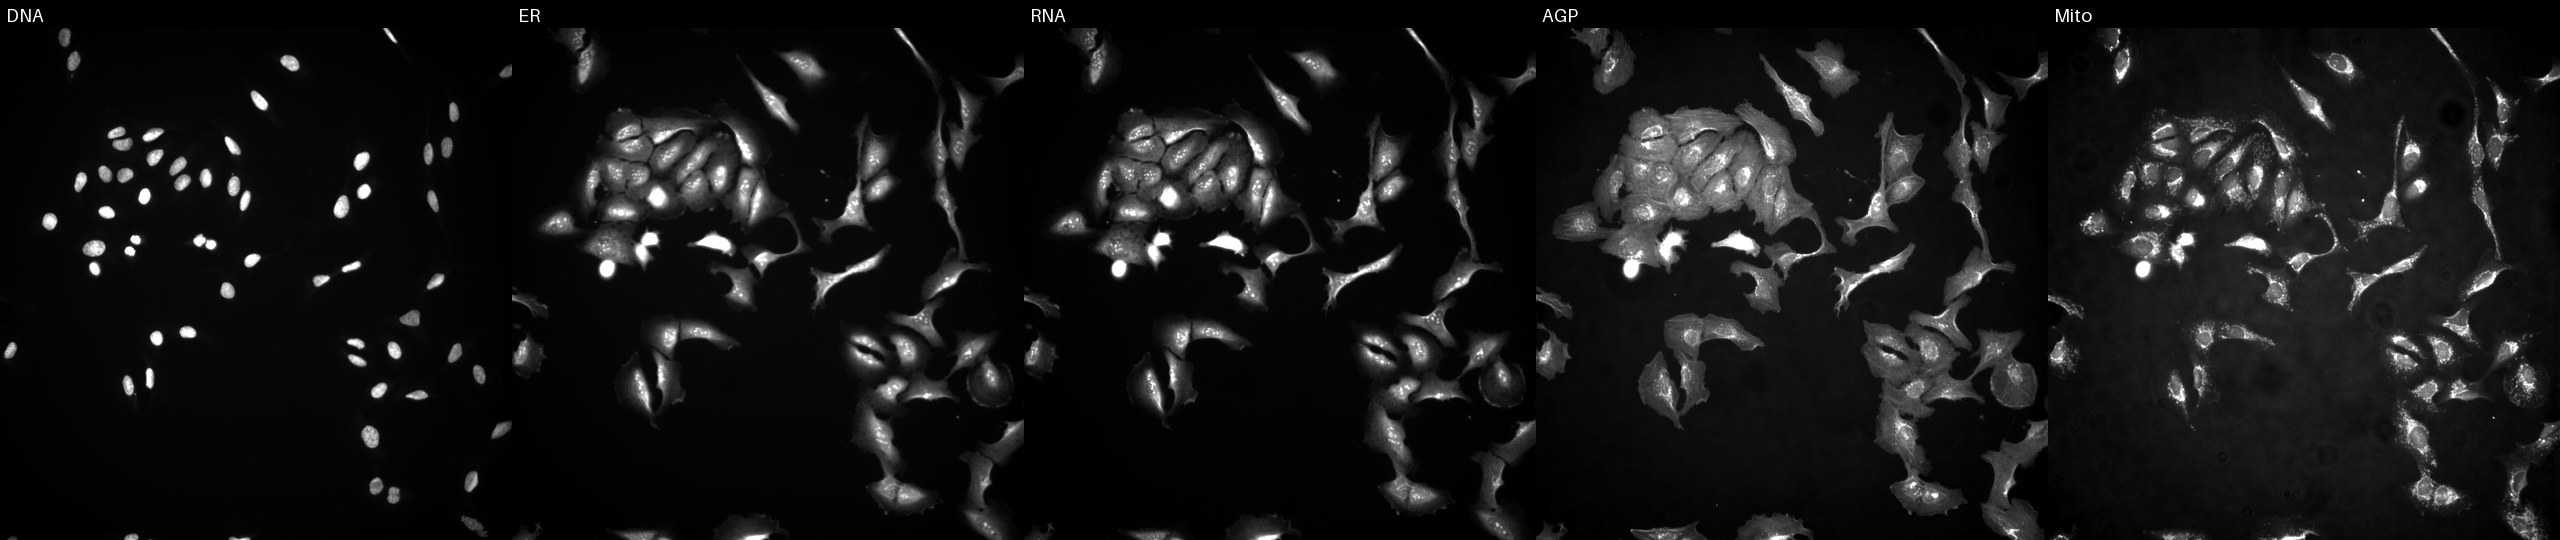
JUMP Cell Painting — ORF plate. U2OS cells overexpressing ZNF567 via ORF transduction (JUMP id JCP2022_909085). Panels show, left to right, Hoechst 33342, concanavalin A, SYTO 14, phalloidin and WGA, MitoTracker. Source 4, plate BR00117035, well L11.